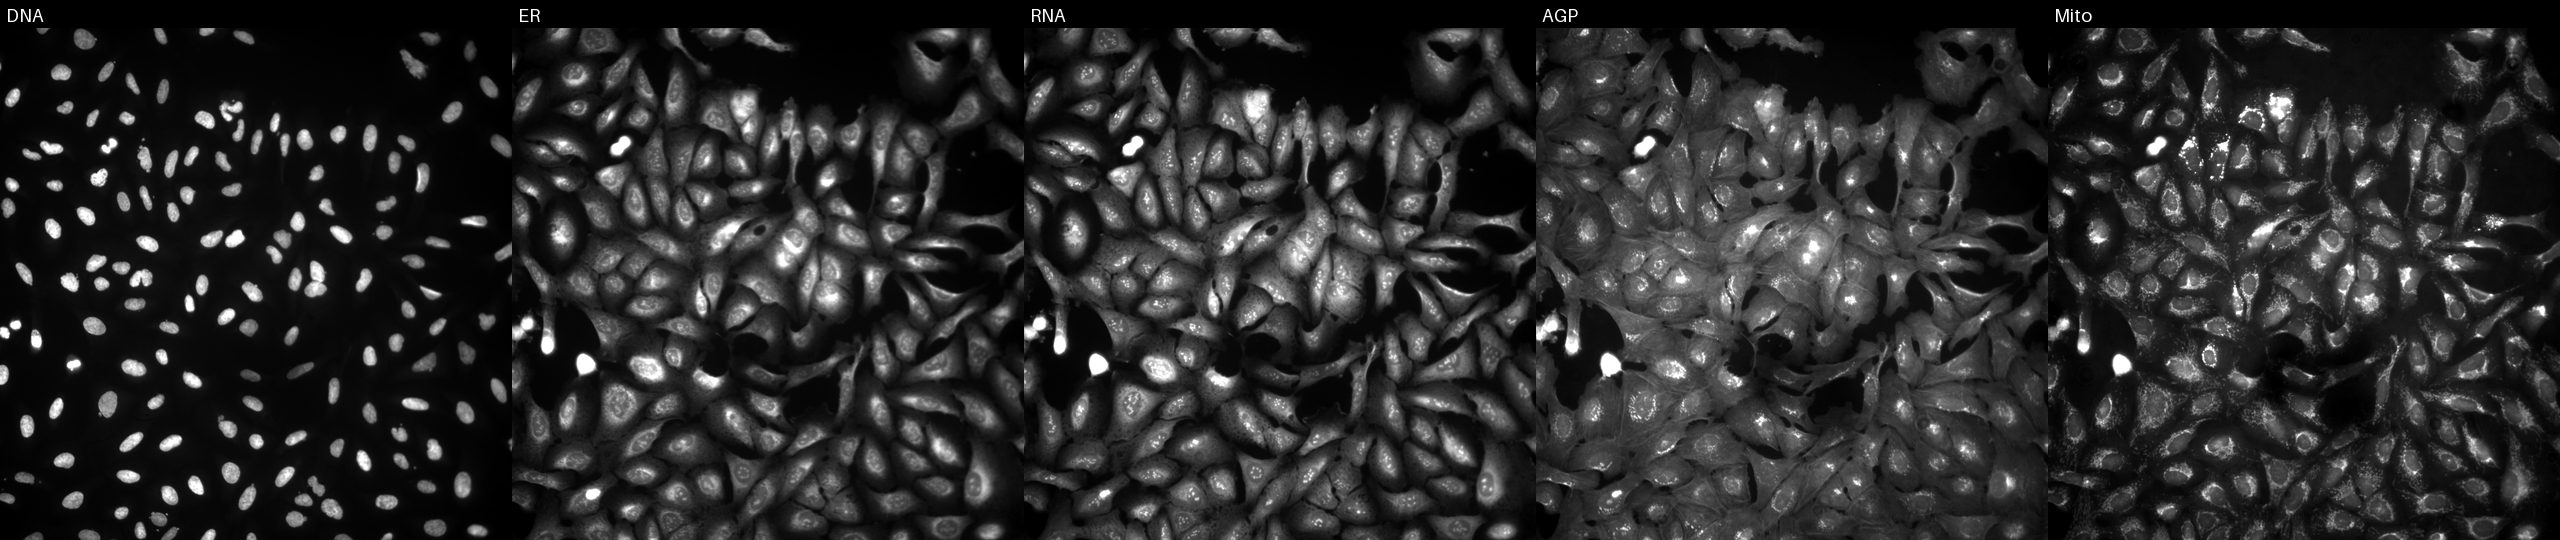
From left to right: DNA (nuclei); ER (endoplasmic reticulum); RNA (nucleoli and cytoplasmic RNA); AGP (actin cytoskeleton, Golgi, and plasma membrane); Mito (mitochondria). U2OS osteosarcoma cells exposed to the positive-control compound quinidine (JUMP id JCP2022_050797). Cell Painting assay, JUMP-CP dataset.